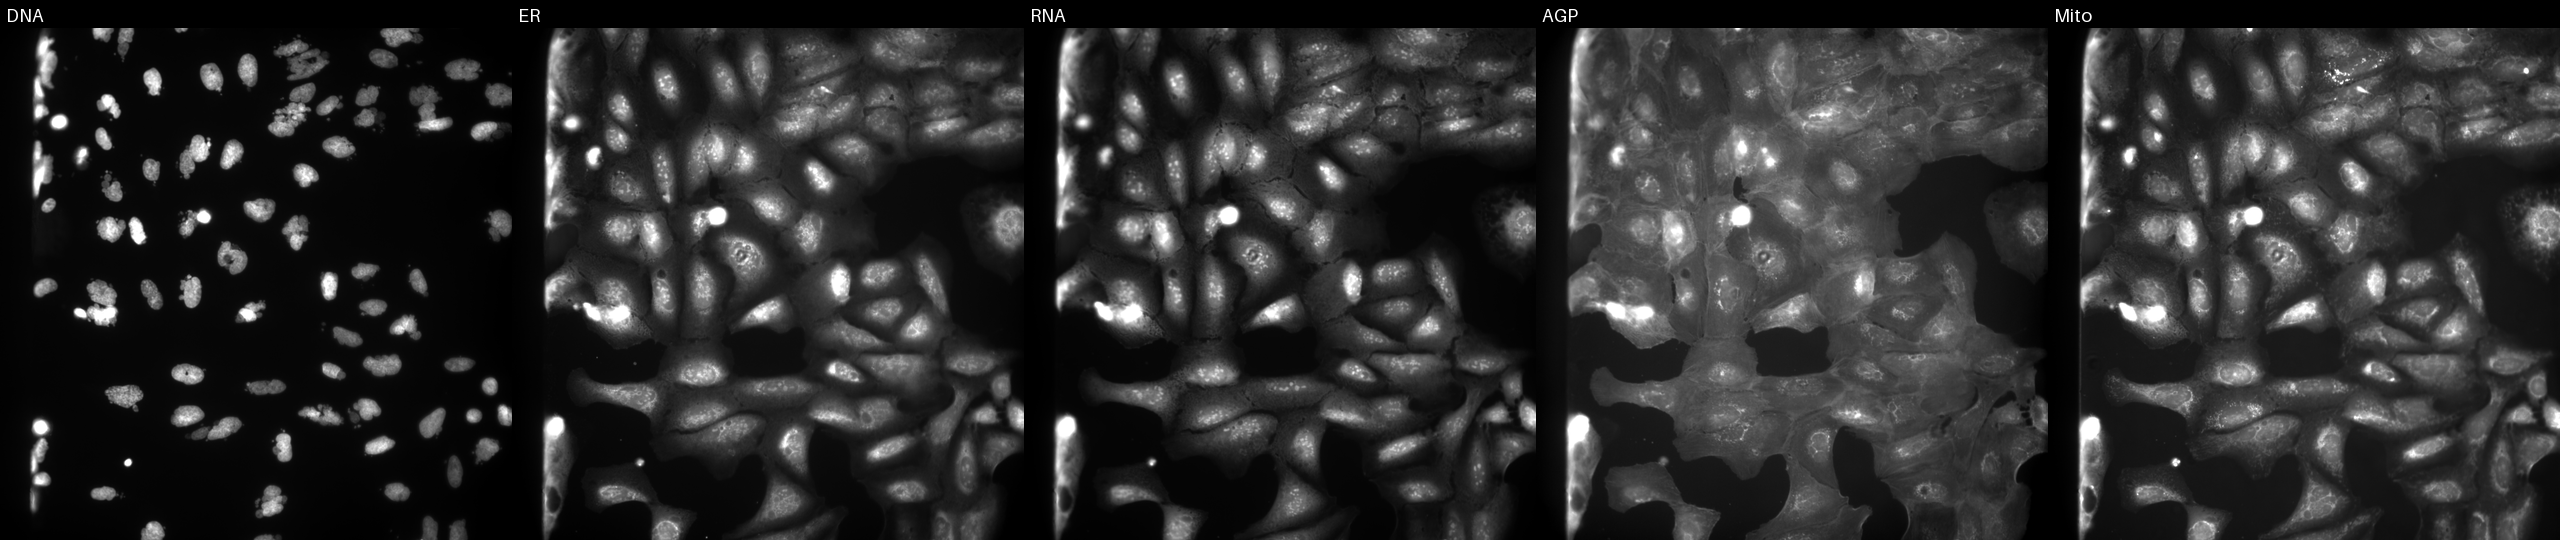
U2OS cells, Cell Painting assay, treated with AMG900 (positive-control compound). Channels (left→right): Hoechst 33342, concanavalin A, SYTO 14, phalloidin and WGA, MitoTracker. Each panel is percentile-stretched 16-bit fluorescence.